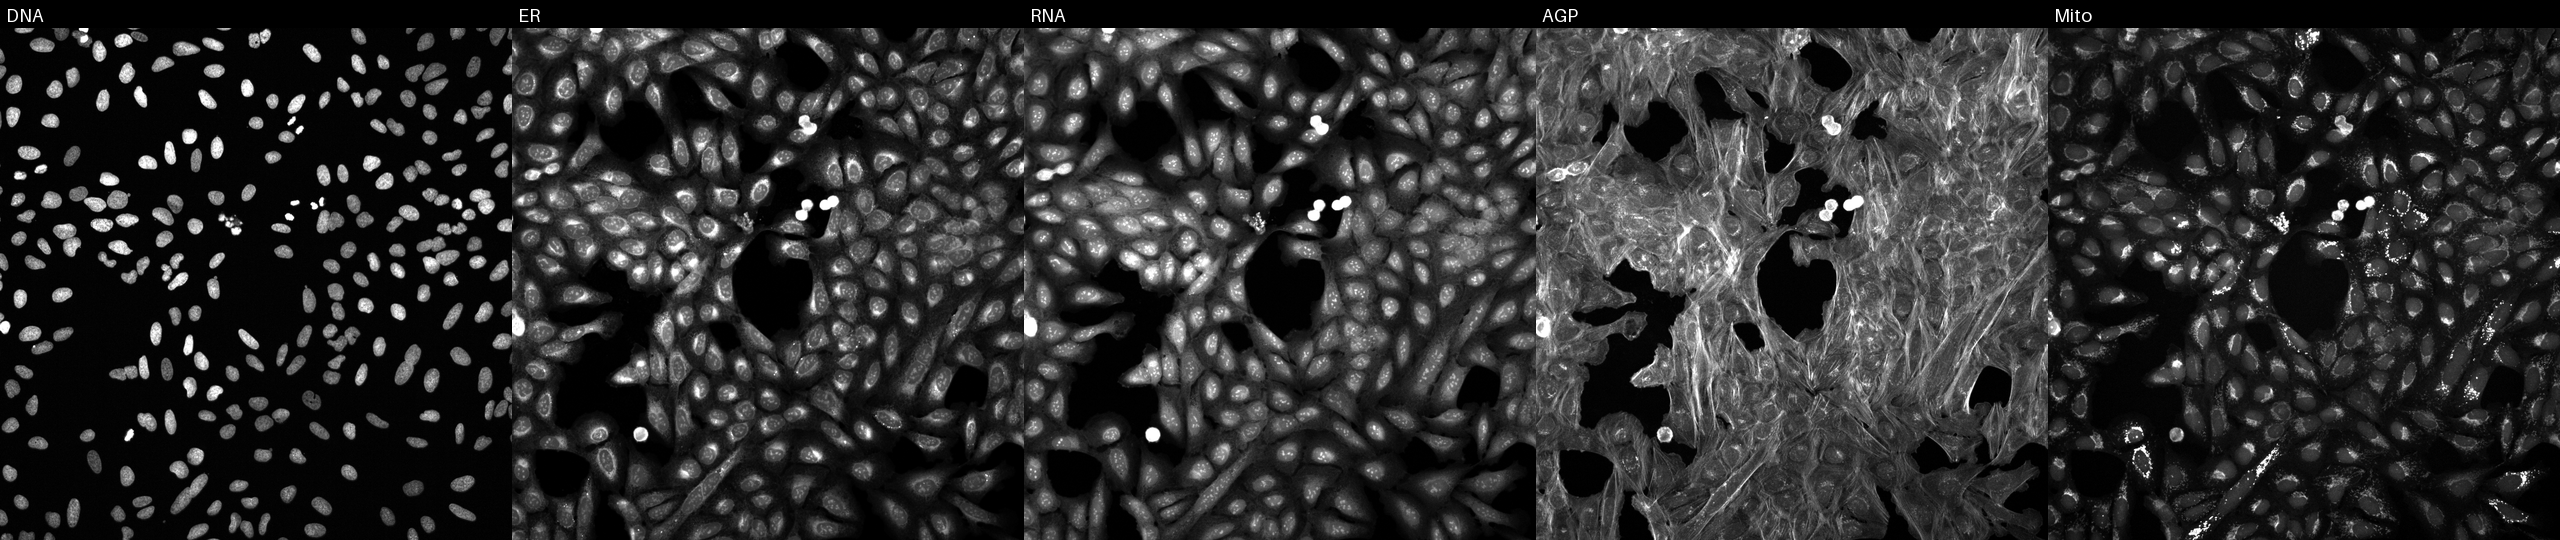
This image strip shows the five Cell Painting channels for a single field of U2OS cells exposed to the positive-control compound TC-S-7004. Panels show, left to right, DNA, ER, RNA, AGP, and Mito.